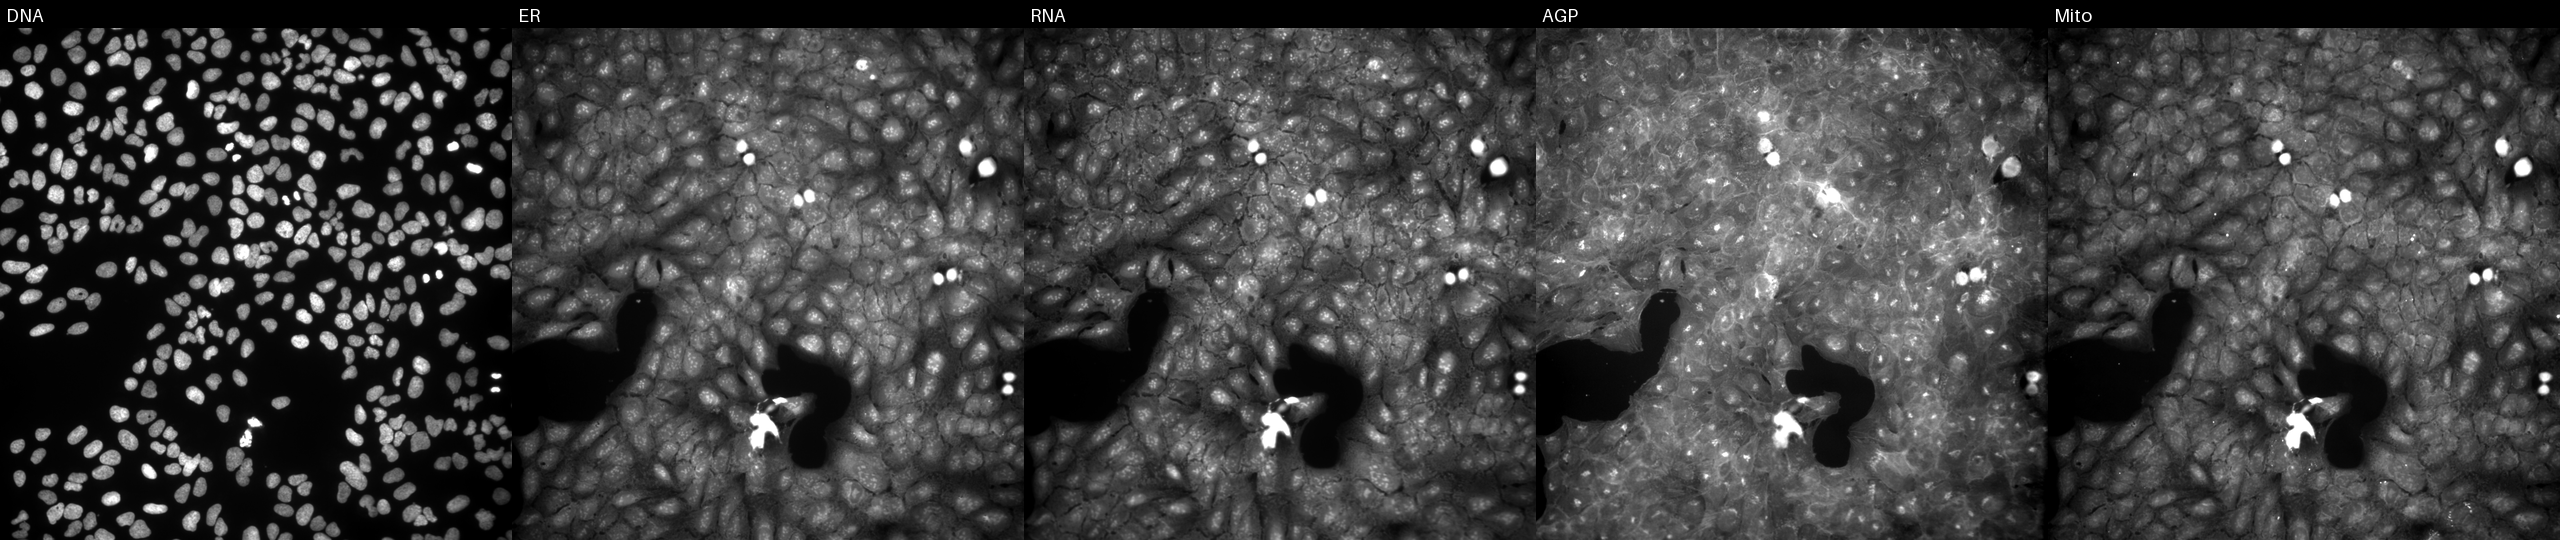
From left to right: Hoechst 33342, concanavalin A, SYTO 14, phalloidin and WGA, MitoTracker. U2OS osteosarcoma cells perturbed with a small-molecule compound (InChIKey OPKKFEIWGOAVRV-UHFFFAOYSA-N) (JUMP id JCP2022_065289). Cell Painting assay, JUMP-CP dataset.